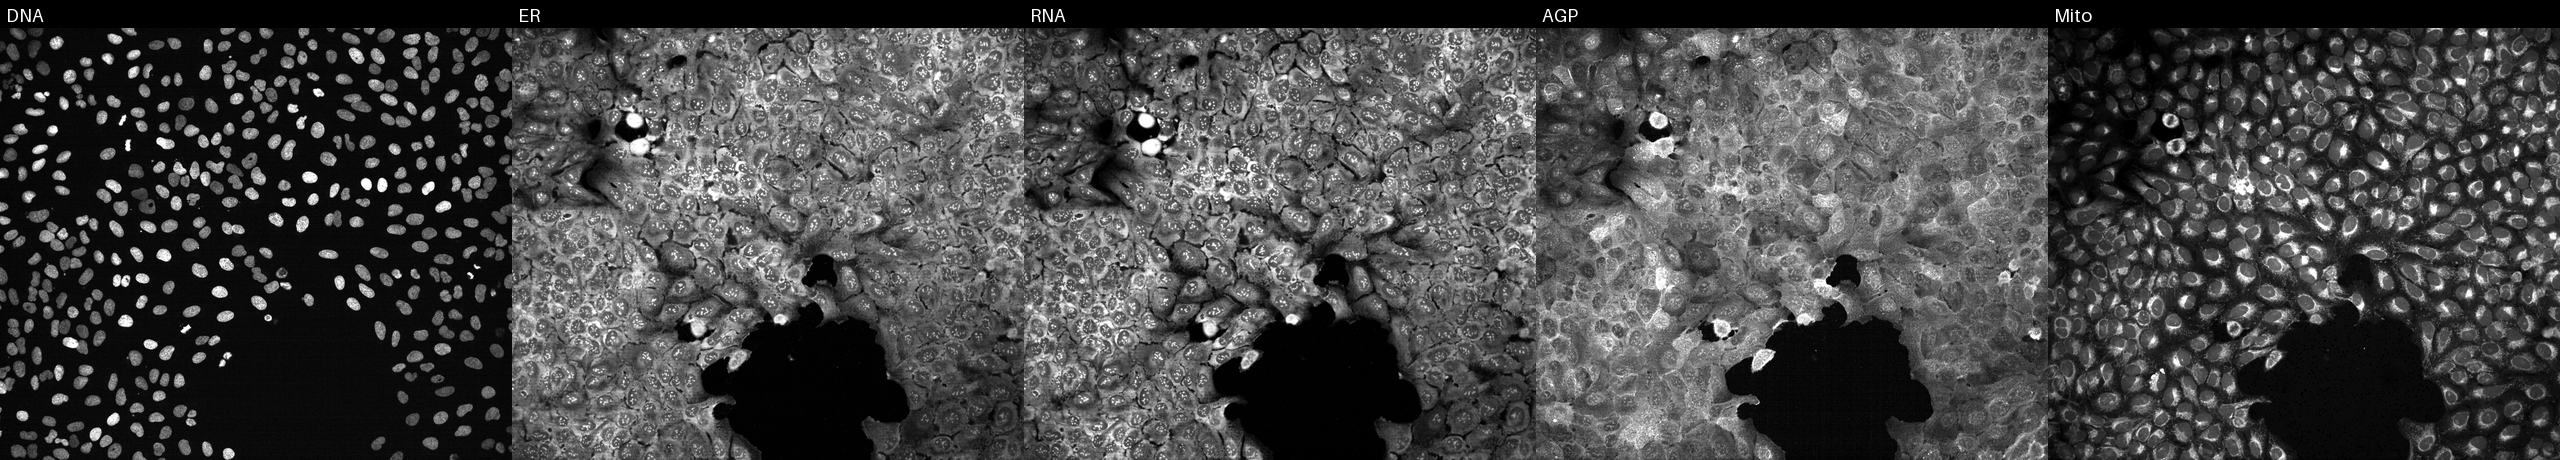
Five-channel Cell Painting image of U2OS cells following CRISPR knockout of CLEC2D. The five panels, left to right, show Hoechst 33342, concanavalin A, SYTO 14, phalloidin and WGA, MitoTracker. Source 13, plate CP-CC9-R2-02, well O21.